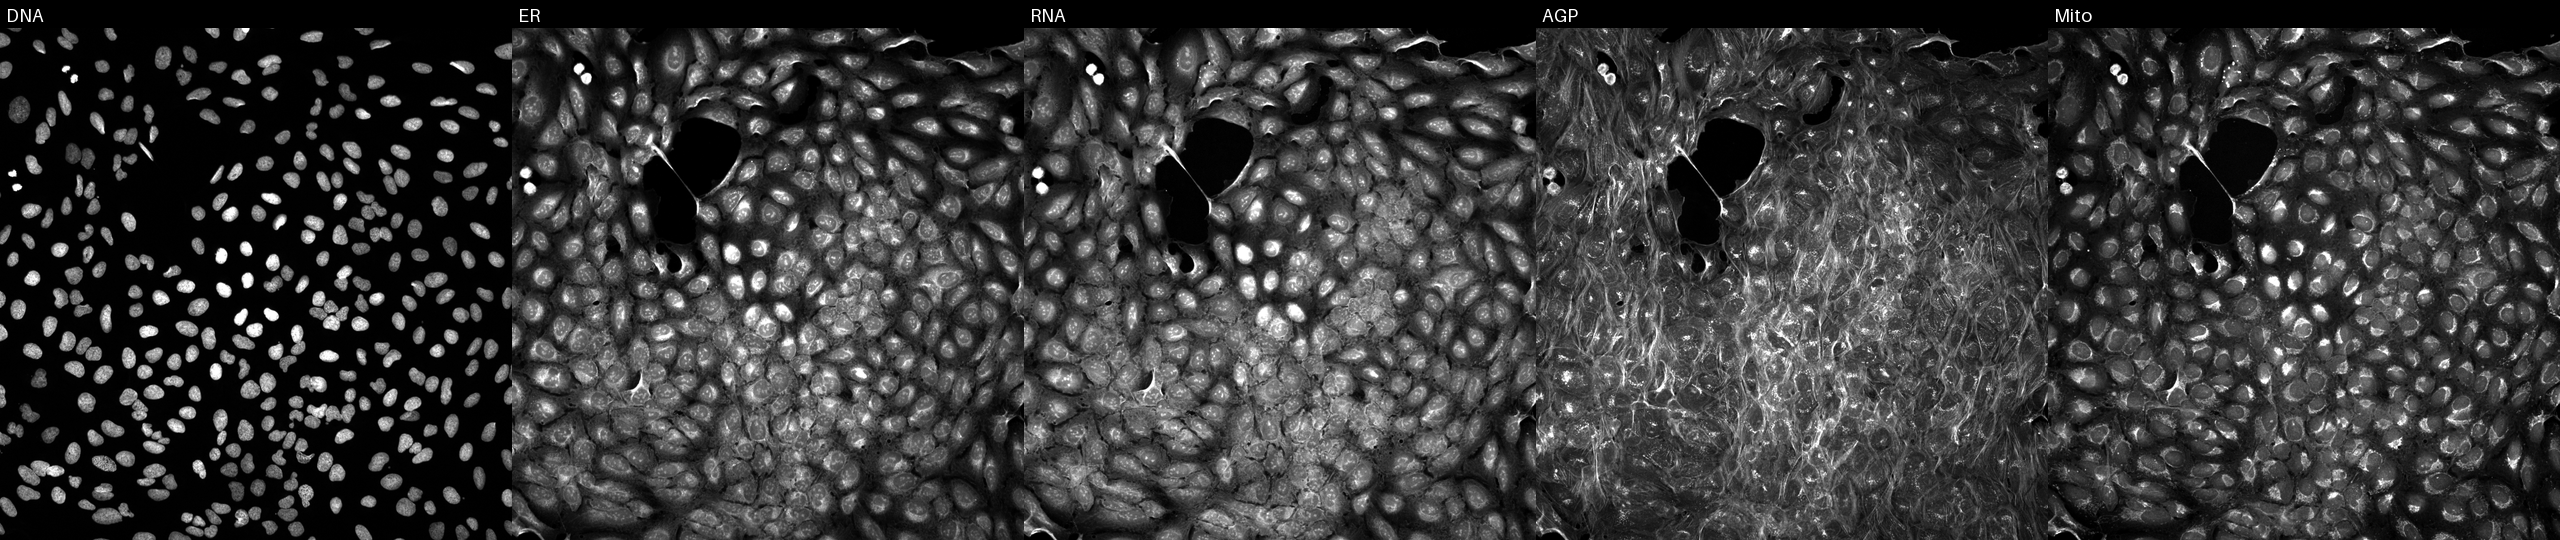
JUMP Cell Painting — TARGET2 plate. U2OS cells perturbed with a small-molecule compound (JUMP id JCP2022_116749). From left to right: DNA (nuclei); ER (endoplasmic reticulum); RNA (nucleoli and cytoplasmic RNA); AGP (actin cytoskeleton, Golgi, and plasma membrane); Mito (mitochondria).